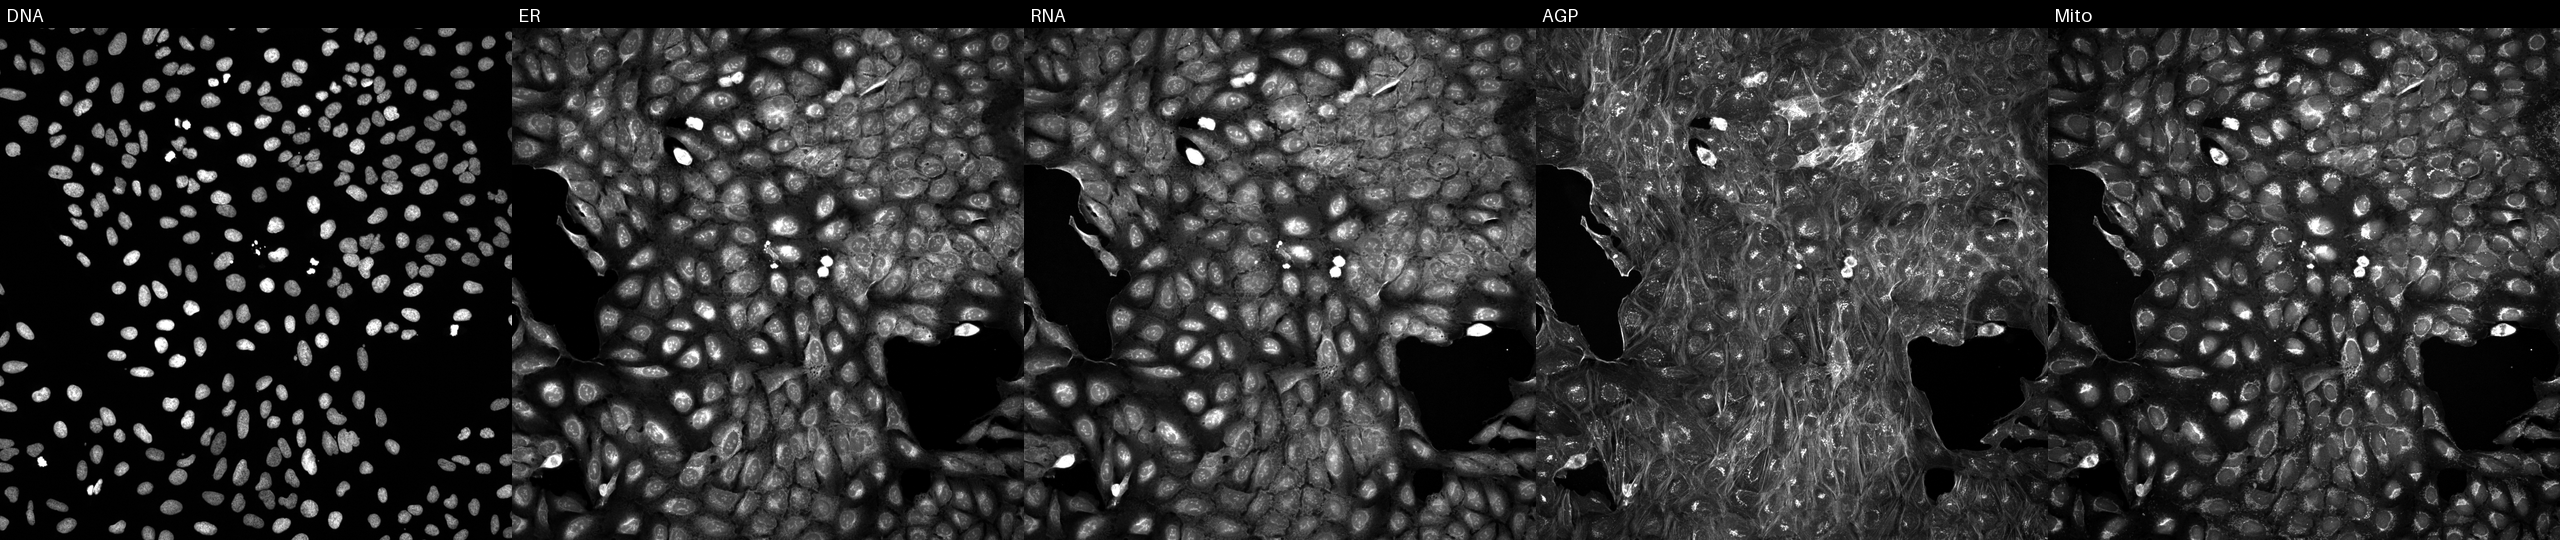
This image strip shows the five Cell Painting channels for a single field of U2OS cells treated with a small-molecule compound [SMILES: Cn1ncc(Cl)c1-c1cc(C(=O)NC(CN)Cc2cccc(F)c2)sc1Cl]. Channels (left→right): DNA, ER, RNA, AGP, and Mito.